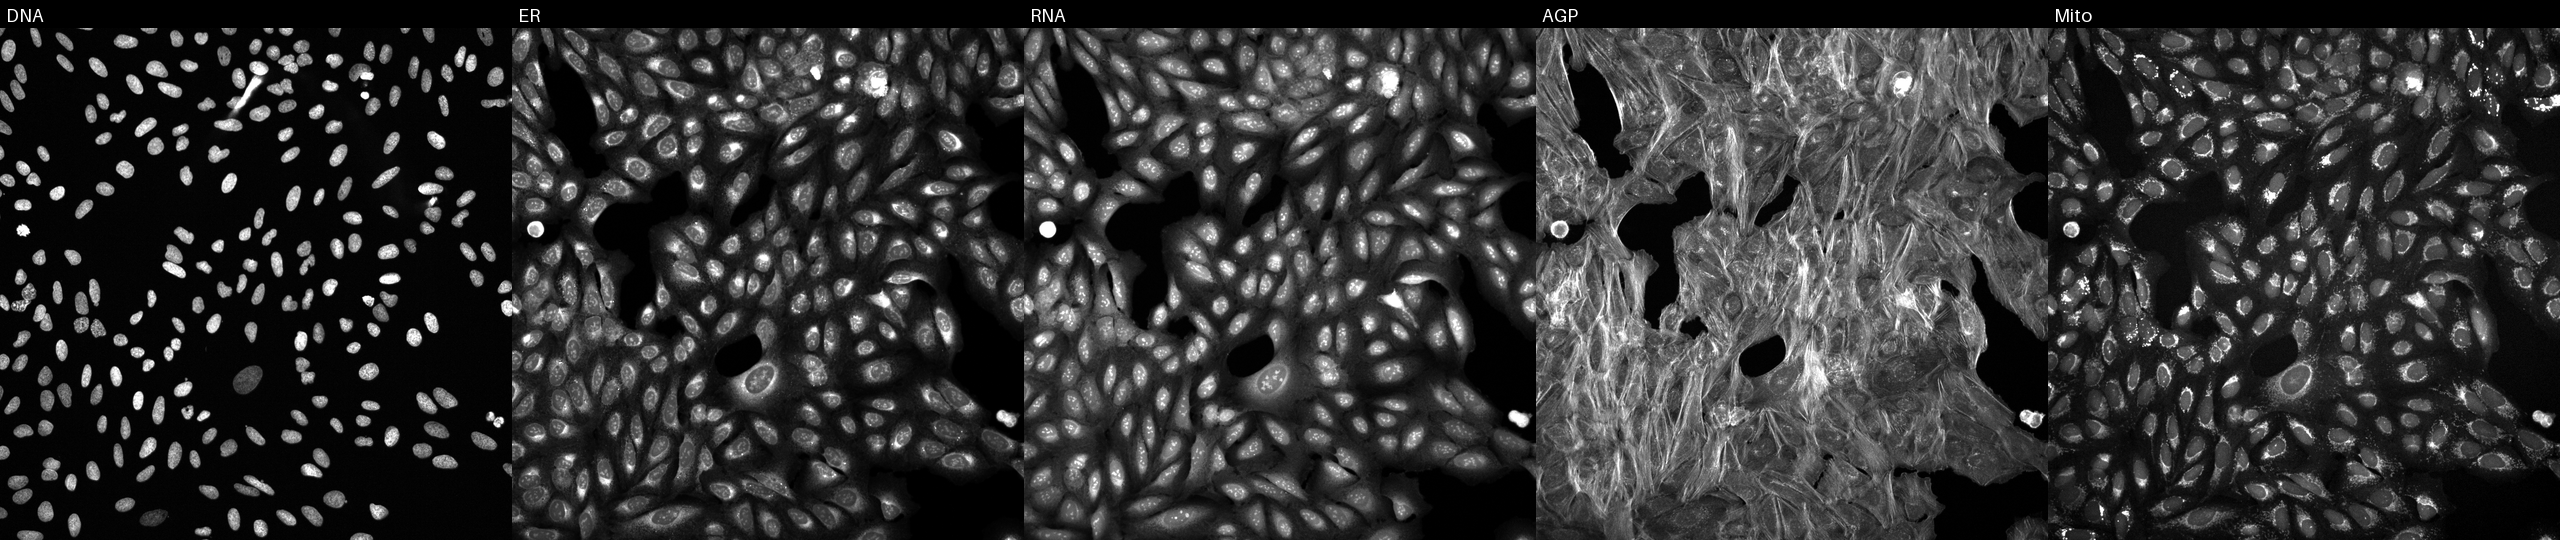
Five-channel Cell Painting image of U2OS cells exposed to a small-molecule compound (InChIKey VAXCGBOBFJPNTO-UHFFFAOYSA-N) (JUMP id JCP2022_092778). From left to right: DNA, ER, RNA, AGP, and Mito.